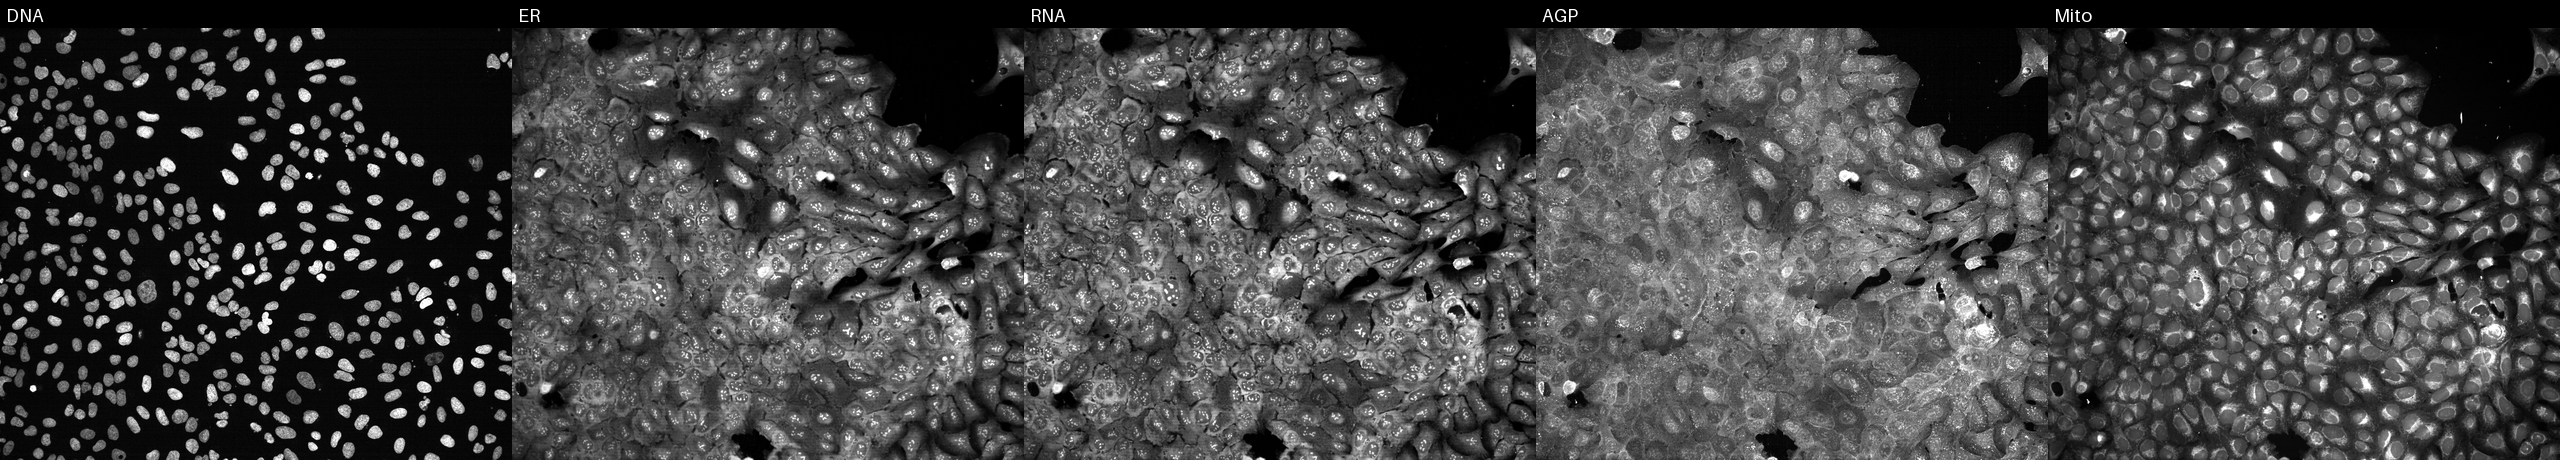
Five-channel Cell Painting image of U2OS cells CRISPR-edited to disrupt GHR (JUMP id JCP2022_802685). Channels (left→right): DNA (nuclei); ER (endoplasmic reticulum); RNA (nucleoli and cytoplasmic RNA); AGP (actin cytoskeleton, Golgi, and plasma membrane); Mito (mitochondria).